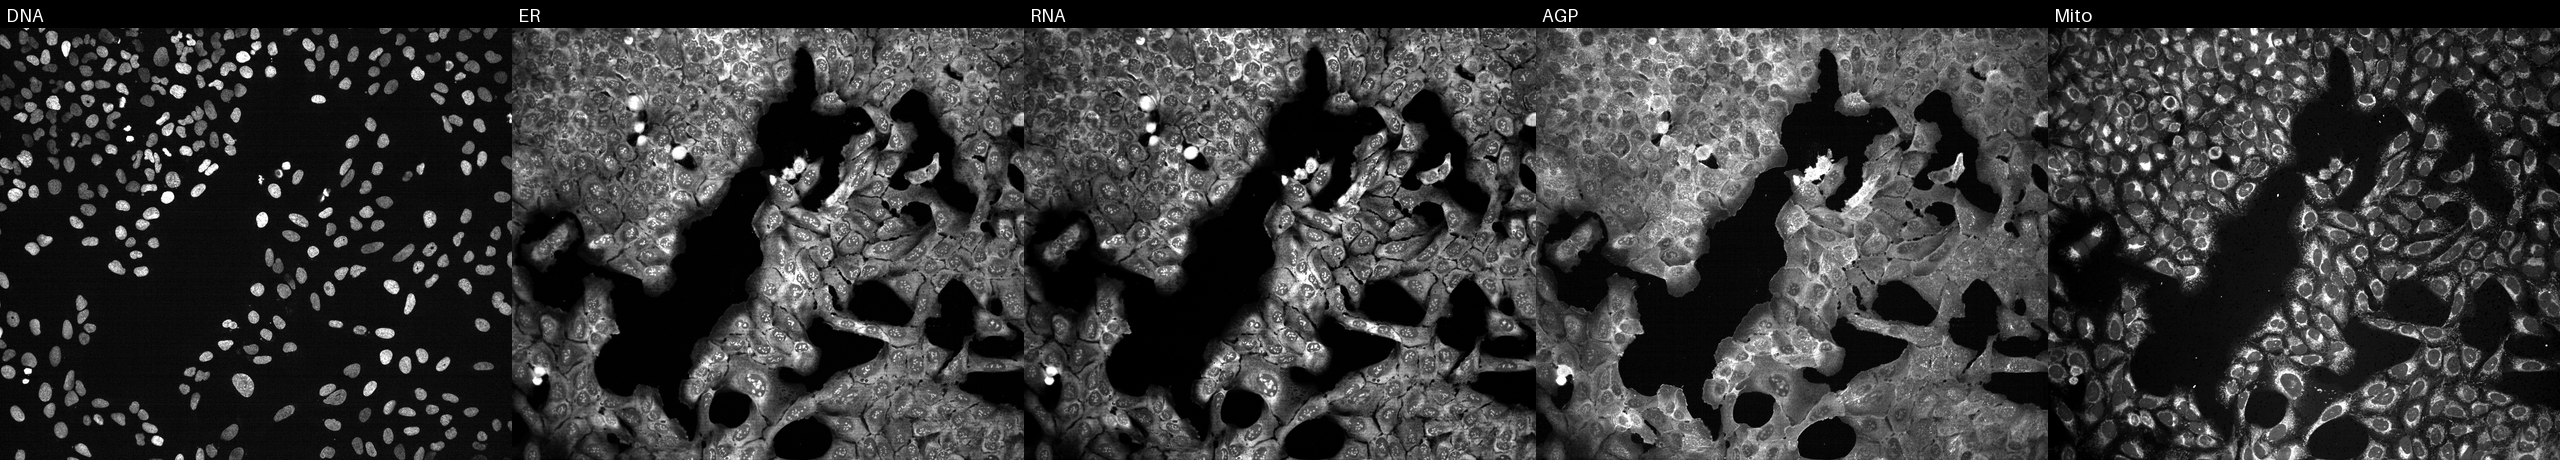
The five panels, left to right, show DNA, ER, RNA, AGP, and Mito. U2OS osteosarcoma cells with HACL1 knocked out by CRISPR (JUMP id JCP2022_803007). Cell Painting assay, JUMP-CP dataset.